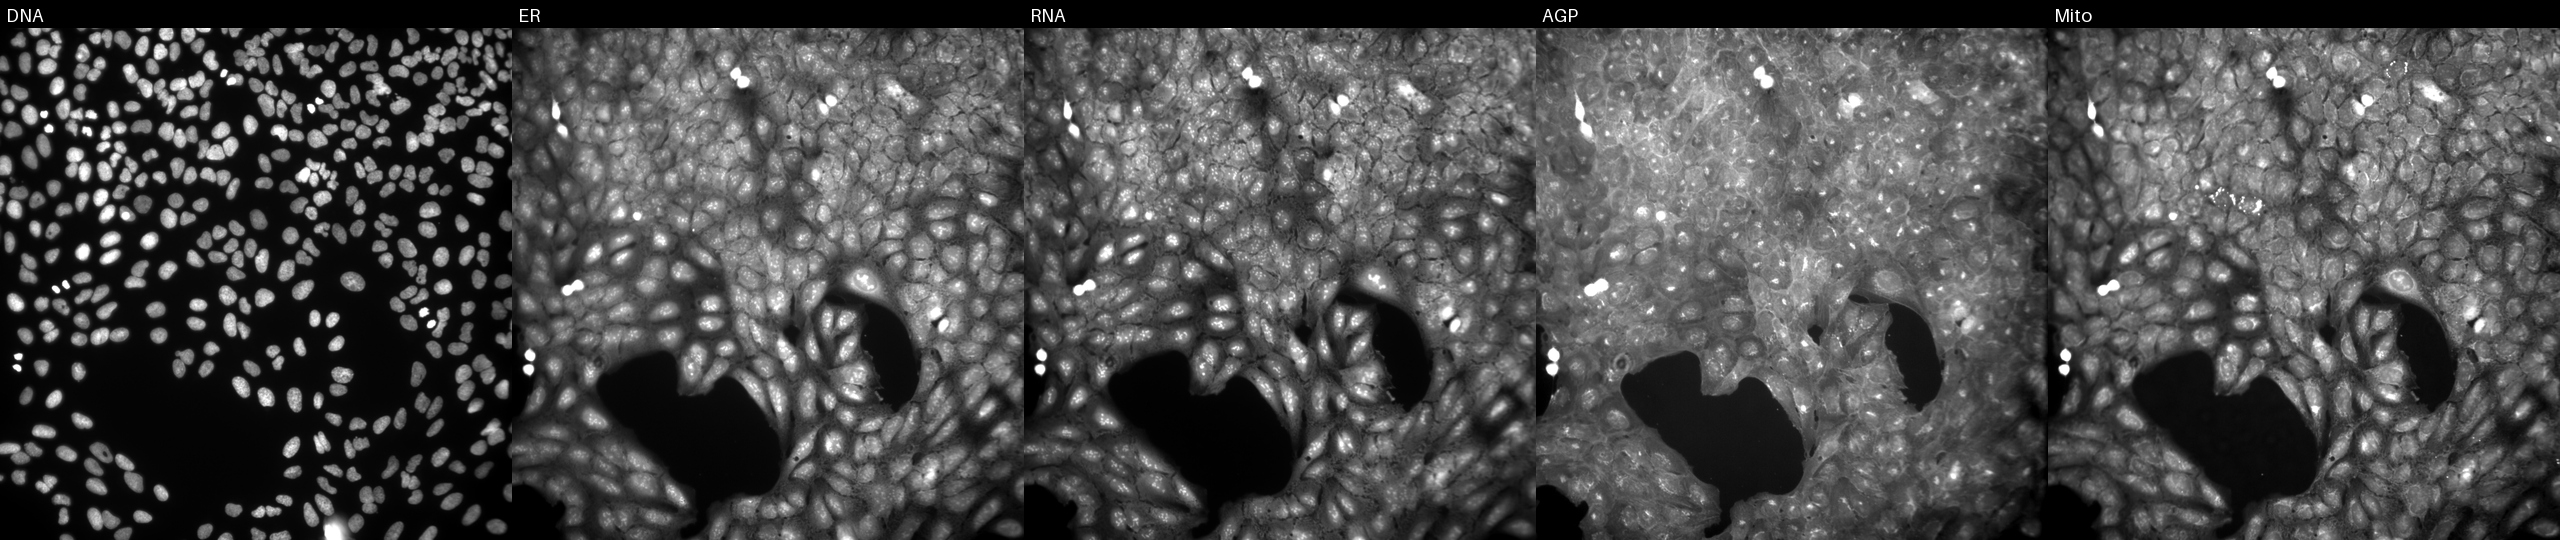
High-content fluorescence microscopy (Cell Painting). Cell line: U2OS. Perturbation: exposed to a small-molecule compound (InChIKey KEOHSZCHSVGGCN-UHFFFAOYSA-N) (JUMP id JCP2022_044106). Panels show, left to right, Hoechst 33342, concanavalin A, SYTO 14, phalloidin and WGA, MitoTracker. Source 9, plate GR00003382, well M44.